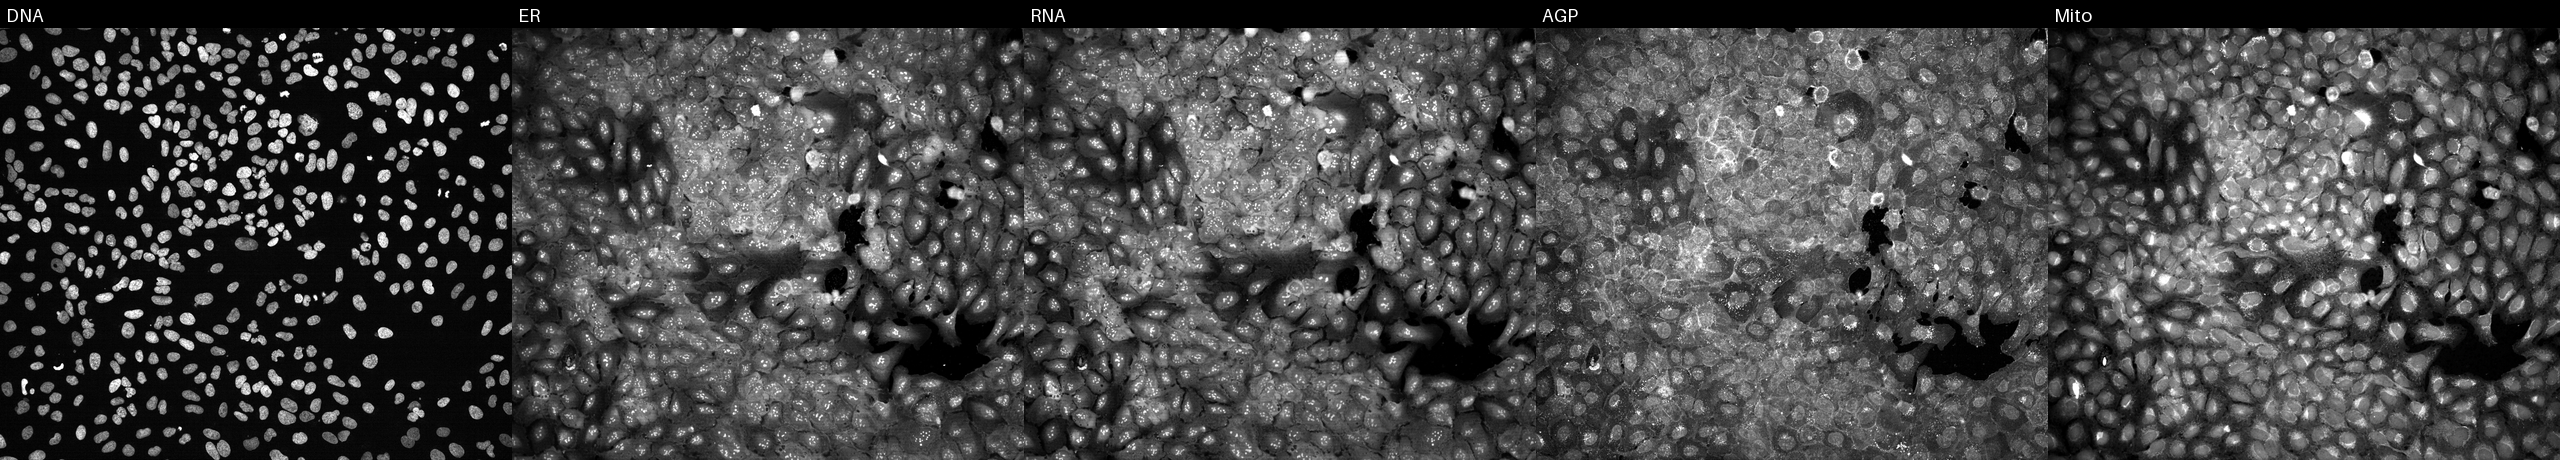
U2OS cells, Cell Painting assay, following CRISPR knockout of FUT7 (JUMP id JCP2022_802516). Channels (left→right): DNA (nuclei); ER (endoplasmic reticulum); RNA (nucleoli and cytoplasmic RNA); AGP (actin cytoskeleton, Golgi, and plasma membrane); Mito (mitochondria). Each panel is percentile-stretched 16-bit fluorescence.